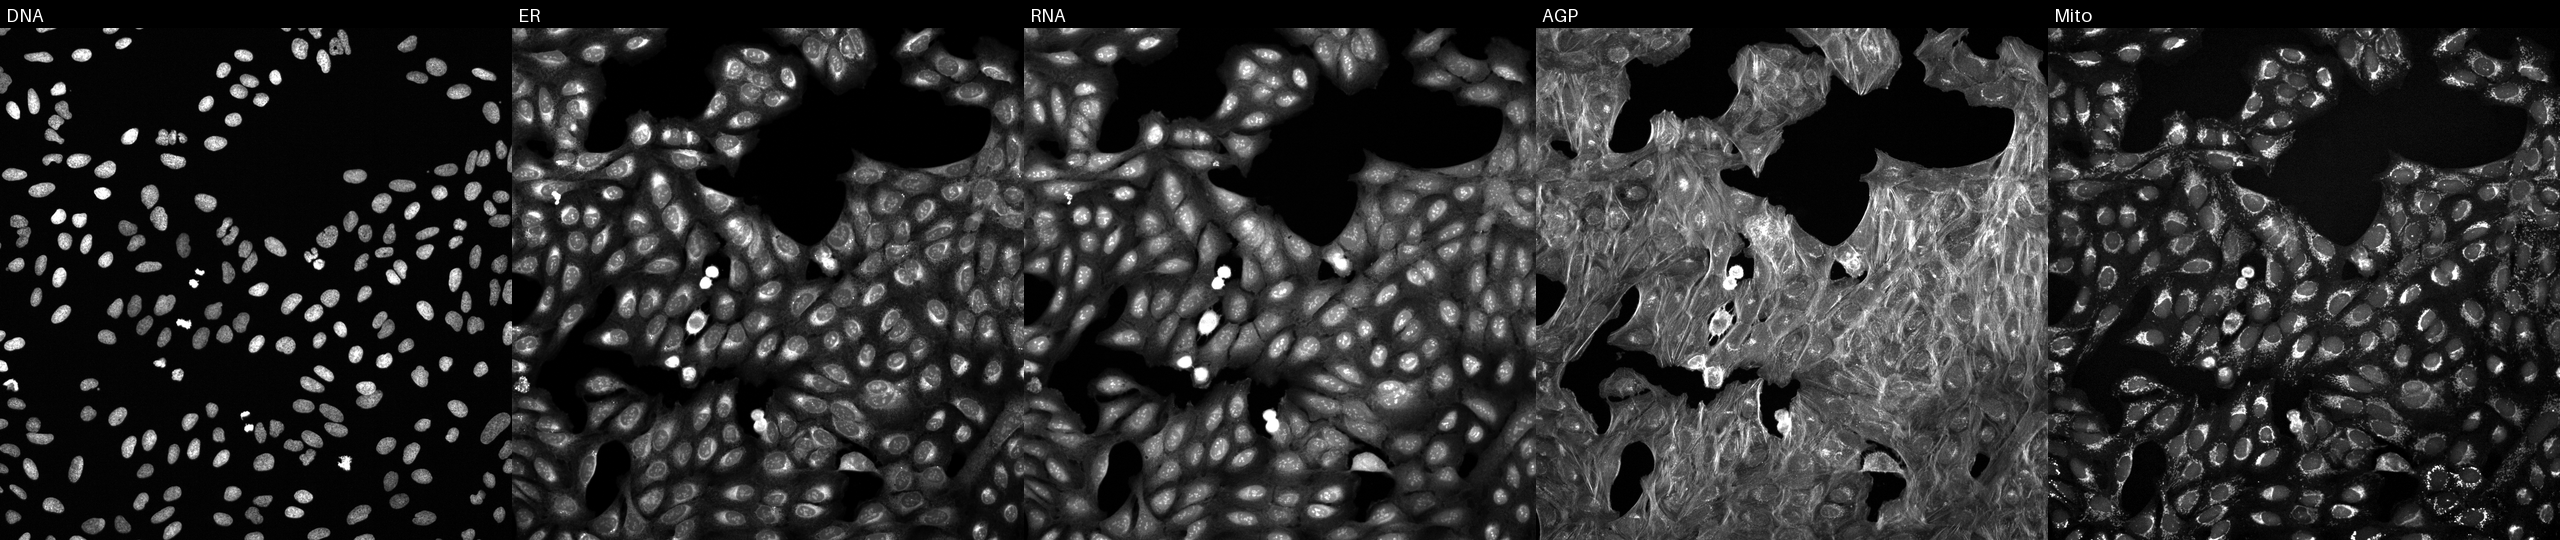
This image strip shows the five Cell Painting channels for a single field of U2OS cells exposed to a small-molecule compound (JUMP id JCP2022_012146). From left to right: DNA (nuclei); ER (endoplasmic reticulum); RNA (nucleoli and cytoplasmic RNA); AGP (actin cytoskeleton, Golgi, and plasma membrane); Mito (mitochondria).